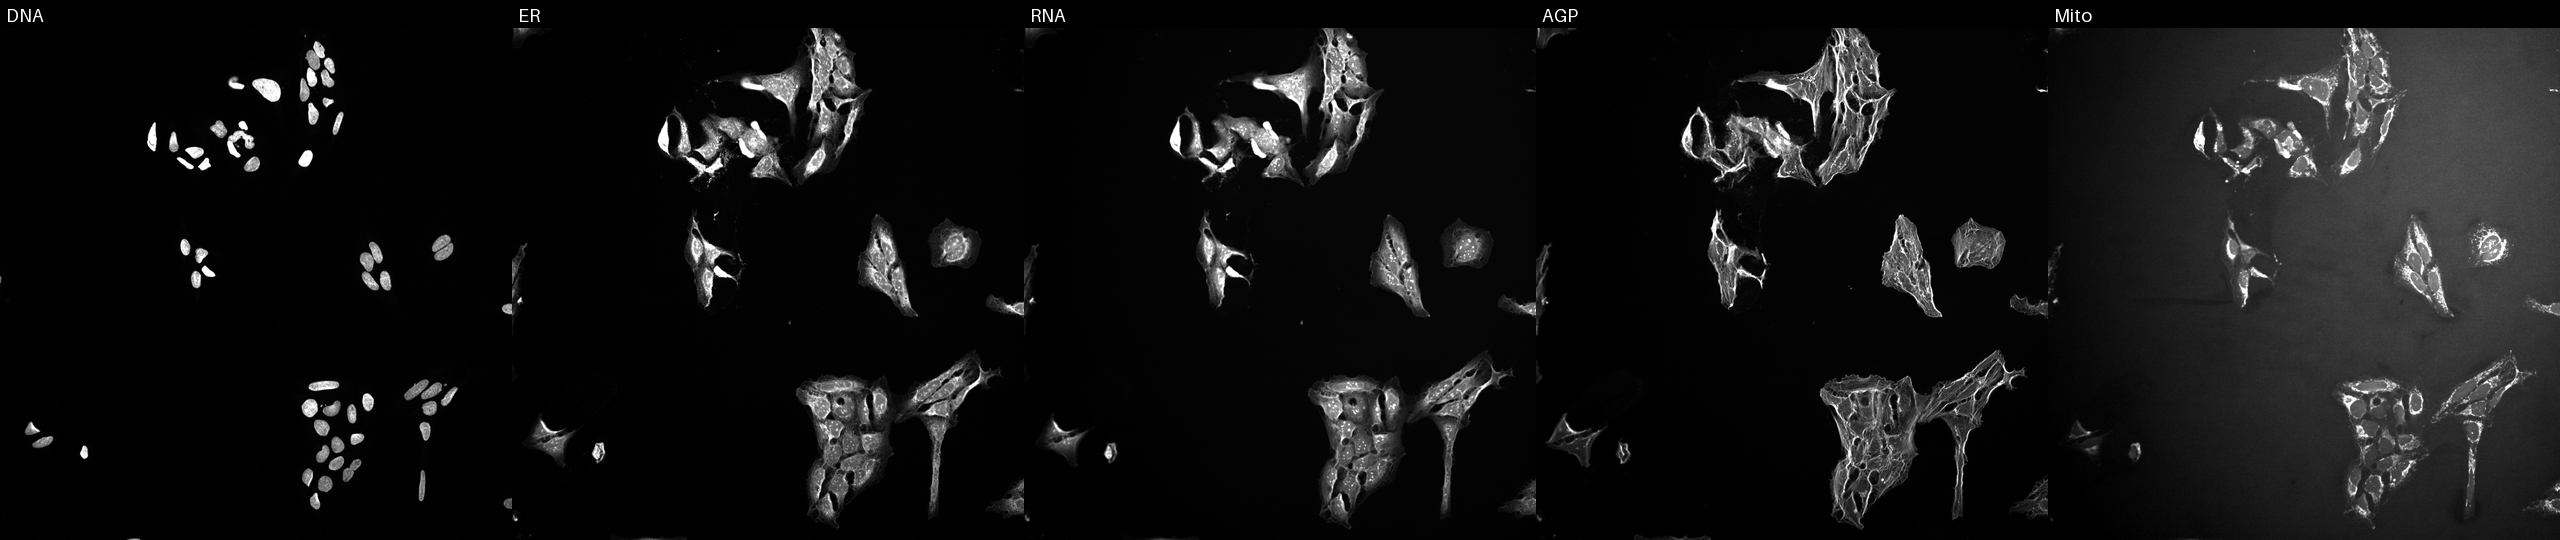
JUMP Cell Painting — TARGET2 plate. U2OS cells perturbed with a small-molecule compound (InChIKey ZWVZORIKUNOTCS-UHFFFAOYSA-N). Panels show, left to right, Hoechst 33342, concanavalin A, SYTO 14, phalloidin and WGA, MitoTracker.